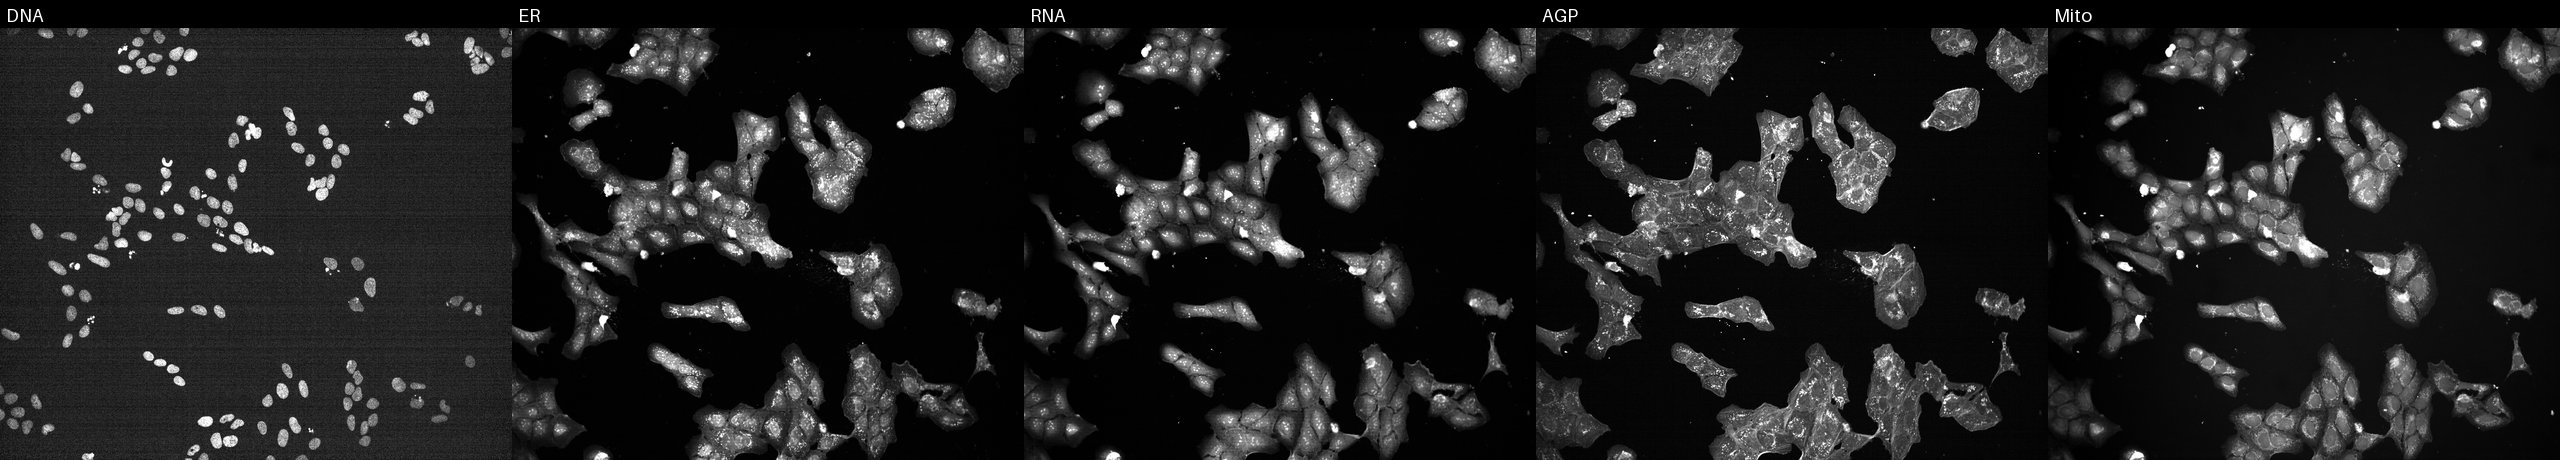
JUMP Cell Painting — TARGET2 plate. U2OS cells treated with a small-molecule compound (JUMP id JCP2022_106680). Panels show, left to right, DNA, ER, RNA, AGP, and Mito. Source 7, plate CP1-SC1-25, well M20.